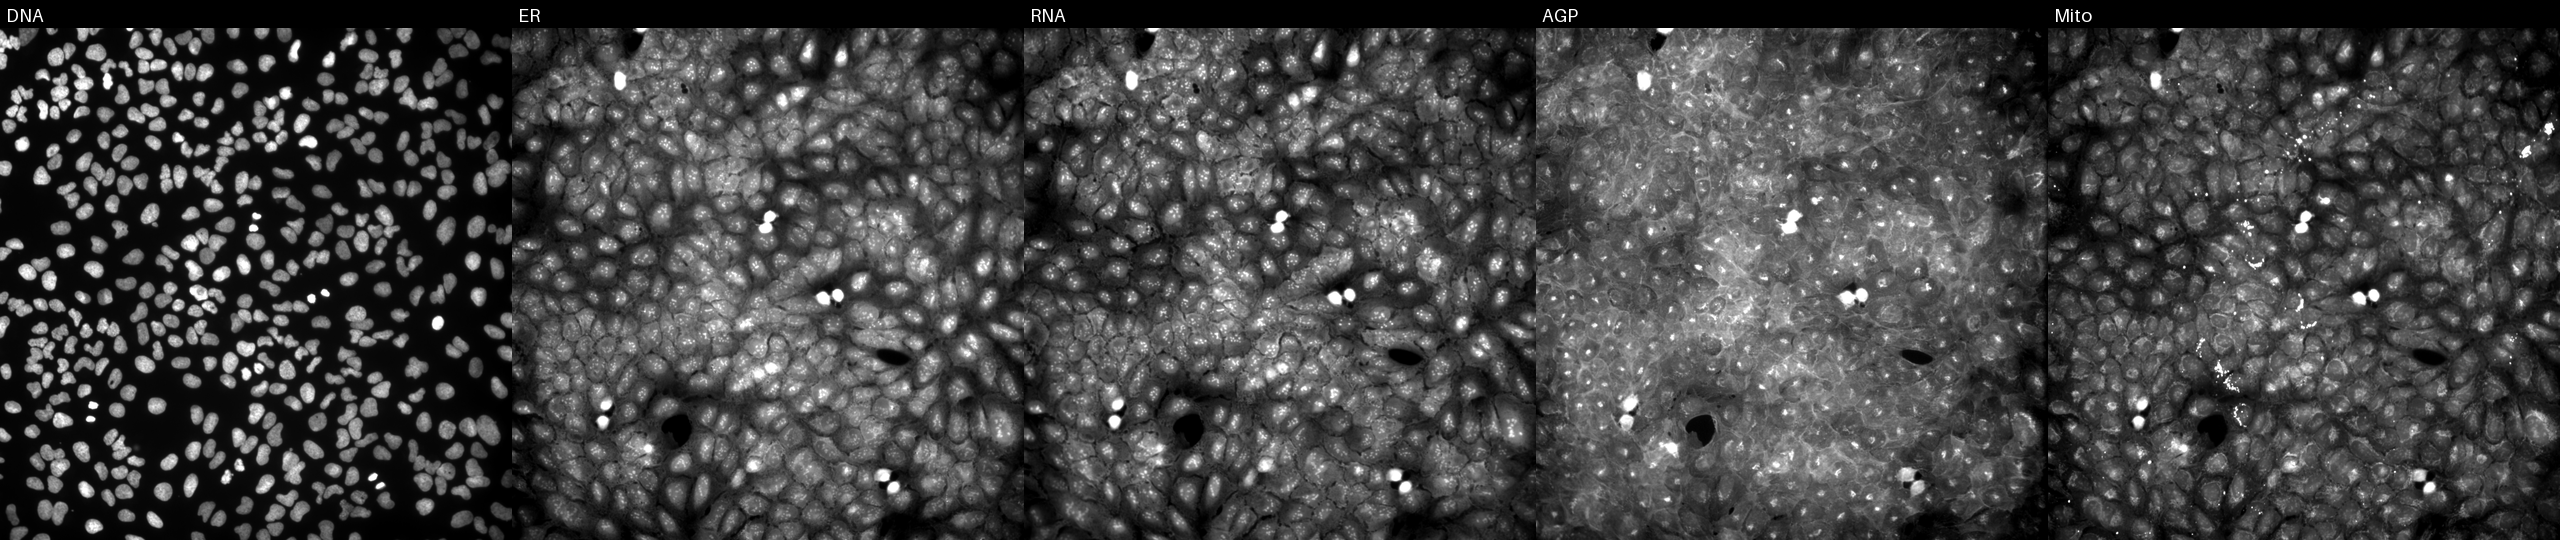
The five panels, left to right, show Hoechst 33342, concanavalin A, SYTO 14, phalloidin and WGA, MitoTracker. U2OS osteosarcoma cells treated with DMSO vehicle only (negative control) (JUMP id JCP2022_033924). Cell Painting assay, JUMP-CP dataset.